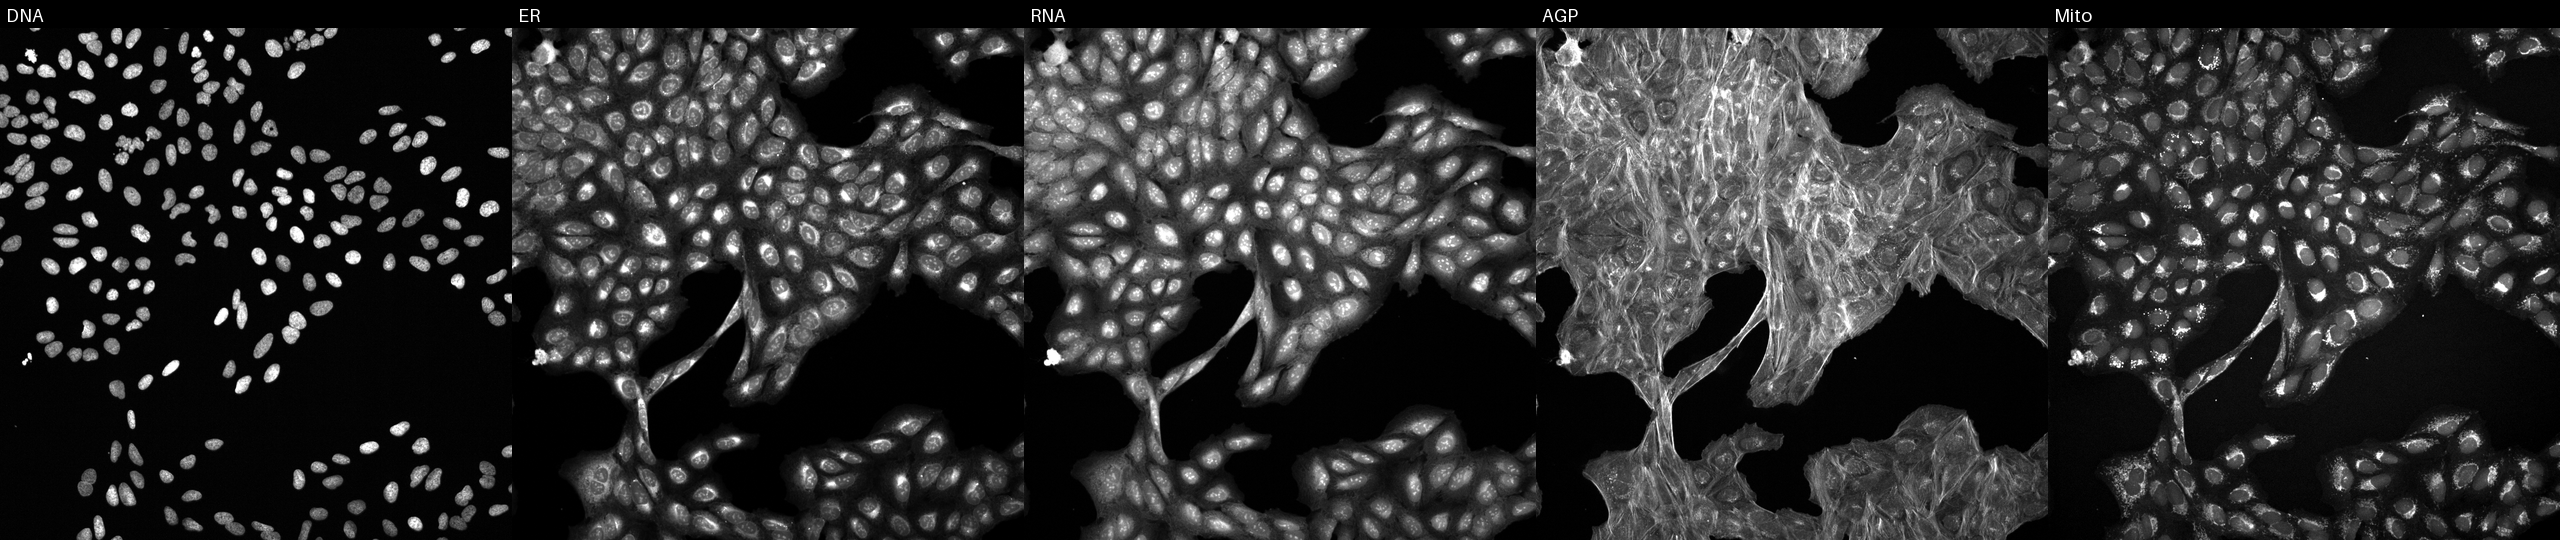
The five panels, left to right, show DNA, ER, RNA, AGP, and Mito. U2OS osteosarcoma cells exposed to a small-molecule compound [SMILES: Cc1ccc(-c2cnc(SCC(=O)N3CCc4ccccc43)n2Cc2ccccc2)cc1]. Cell Painting assay, JUMP-CP dataset.